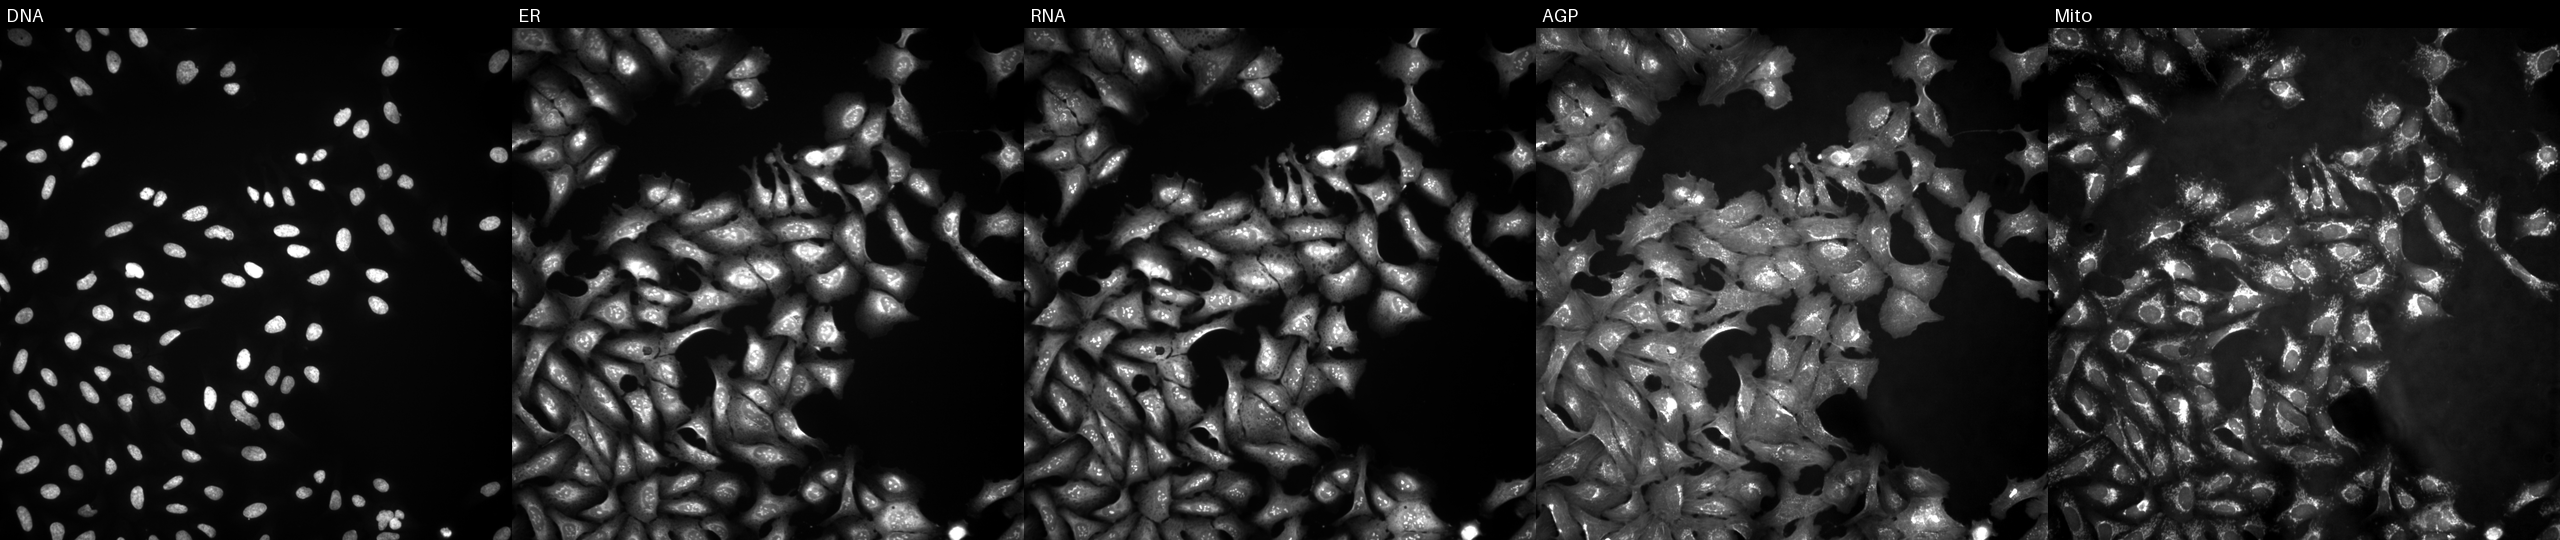
Five-channel Cell Painting image of U2OS cells overexpressing FBP1 via ORF transduction. From left to right: DNA (nuclei); ER (endoplasmic reticulum); RNA (nucleoli and cytoplasmic RNA); AGP (actin cytoskeleton, Golgi, and plasma membrane); Mito (mitochondria).